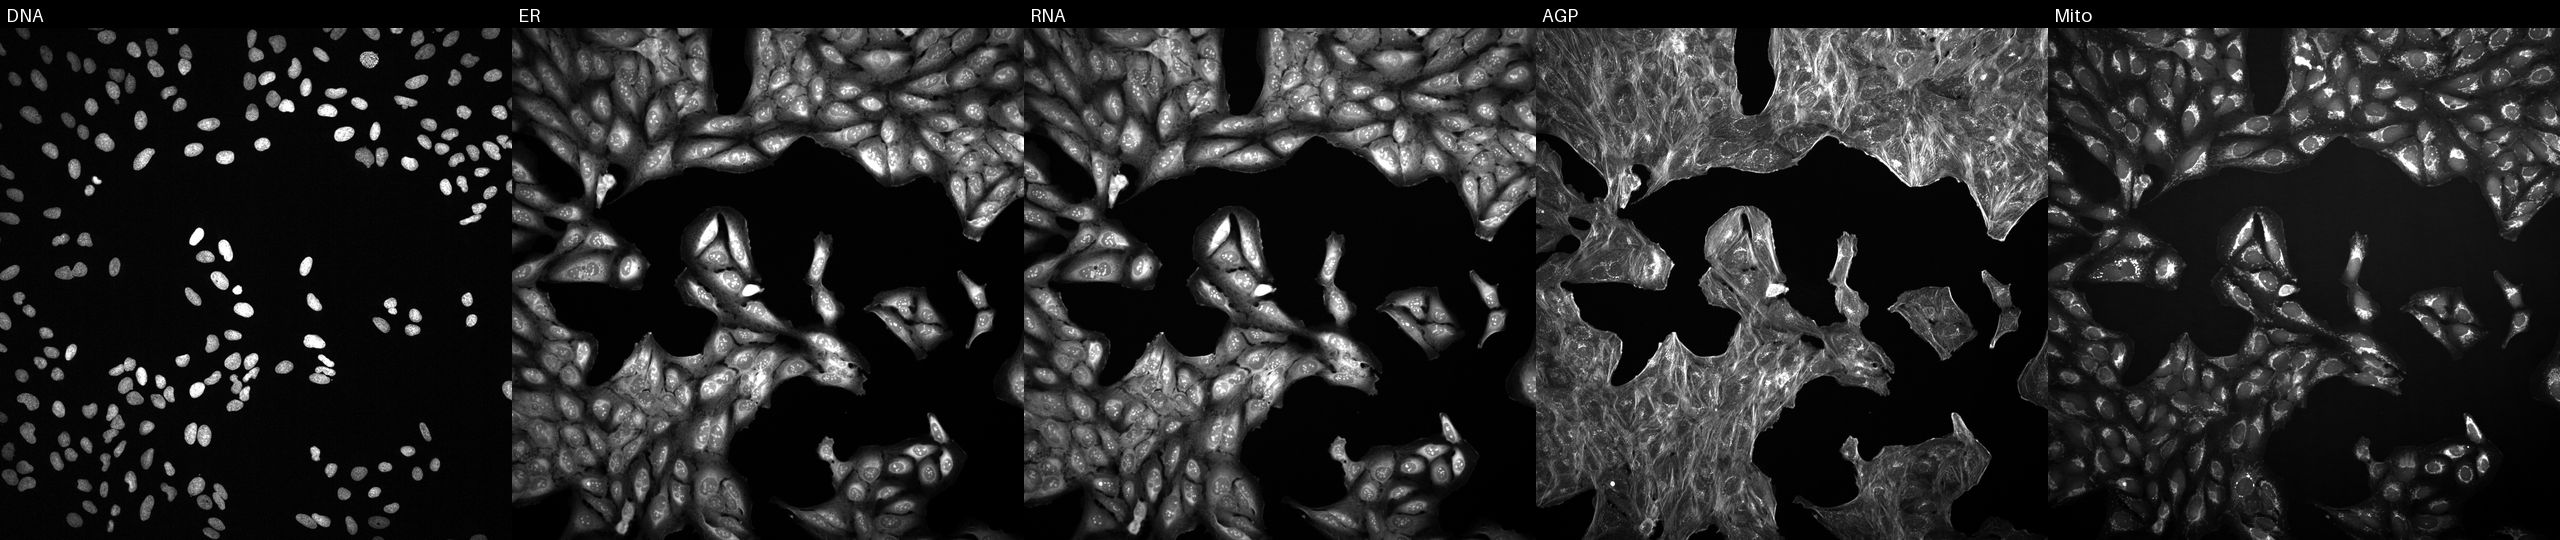
Five-channel Cell Painting image of U2OS cells exposed to a small-molecule compound (InChIKey BGVLELSCIHASRV-UHFFFAOYSA-N) (JUMP id JCP2022_006270). Channels (left→right): DNA, ER, RNA, AGP, and Mito.